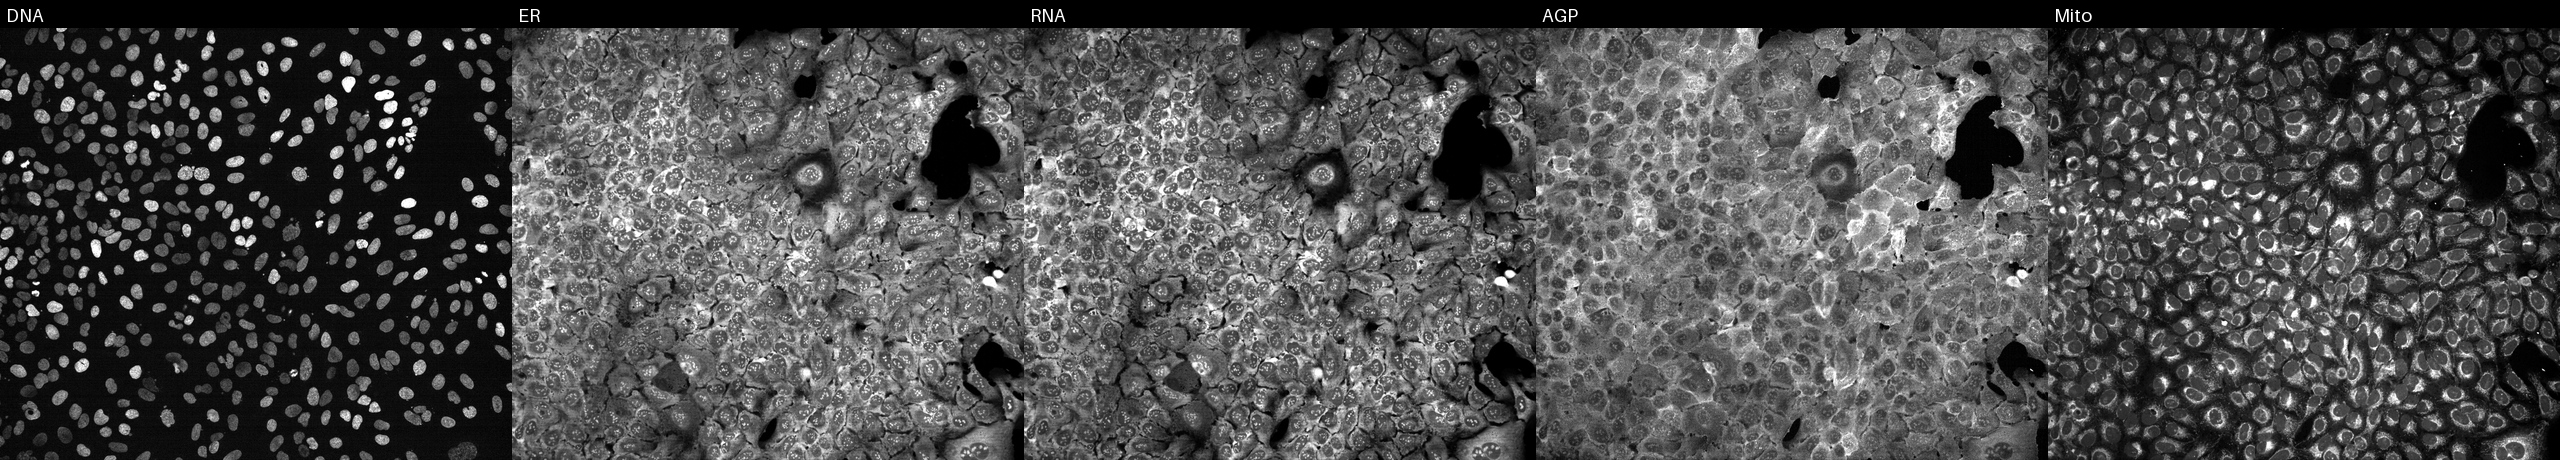
U2OS cells, Cell Painting assay, following CRISPR knockout of CROT (JUMP id JCP2022_801513). Panels show, left to right, DNA, ER, RNA, AGP, and Mito. Each panel is percentile-stretched 16-bit fluorescence.